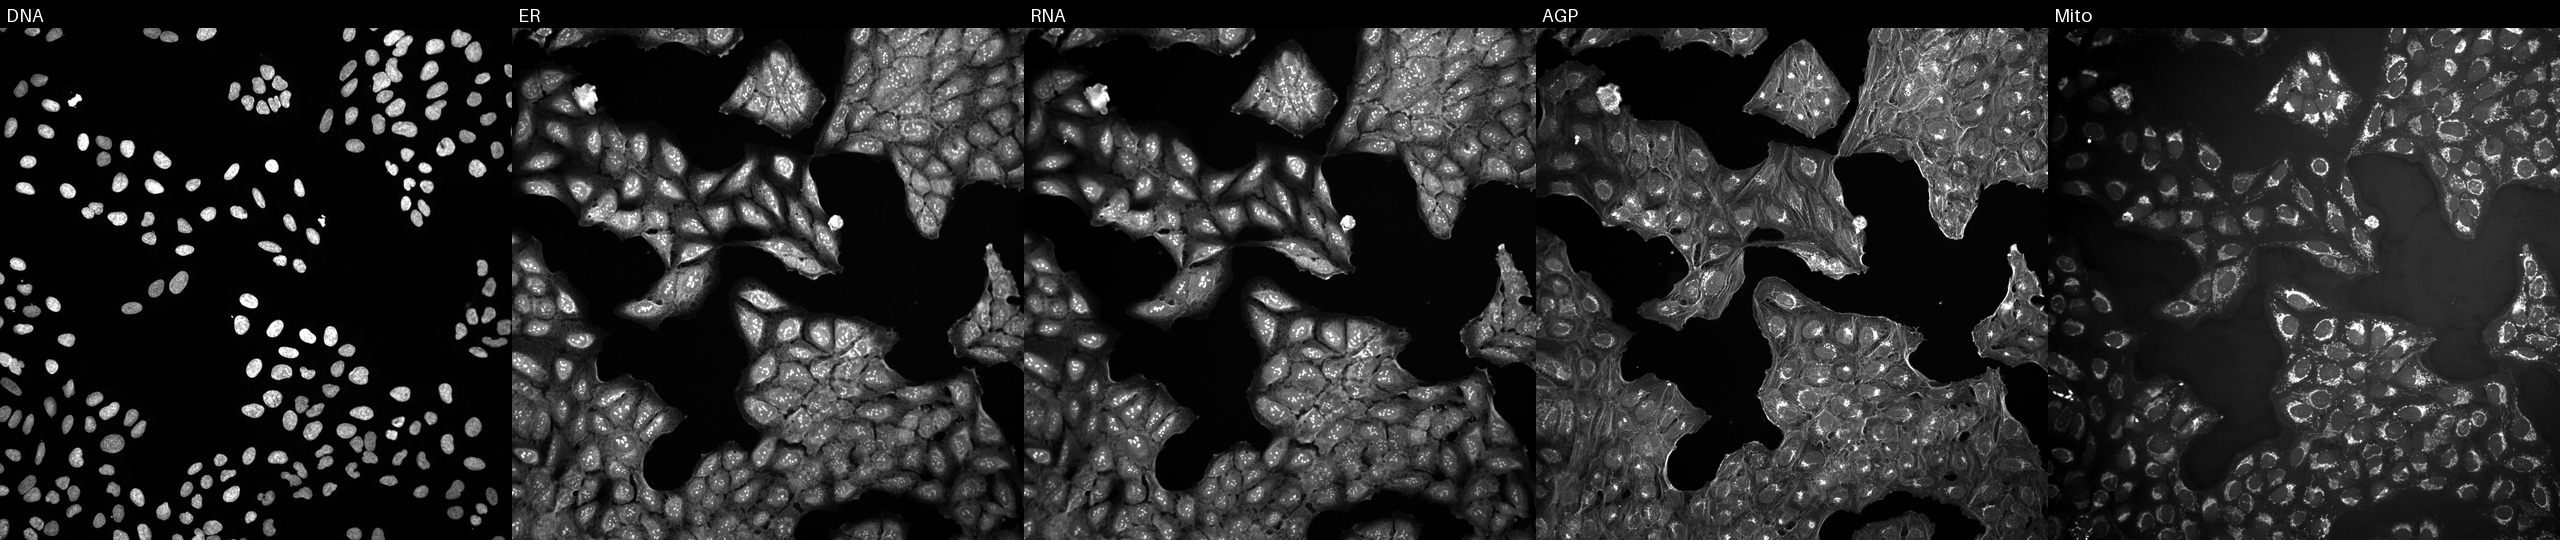
High-content fluorescence microscopy (Cell Painting). Cell line: U2OS. Perturbation: in an empty control well (no perturbation). The five panels, left to right, show DNA, ER, RNA, AGP, and Mito. Source 10, plate Dest210531-152149, well L18.